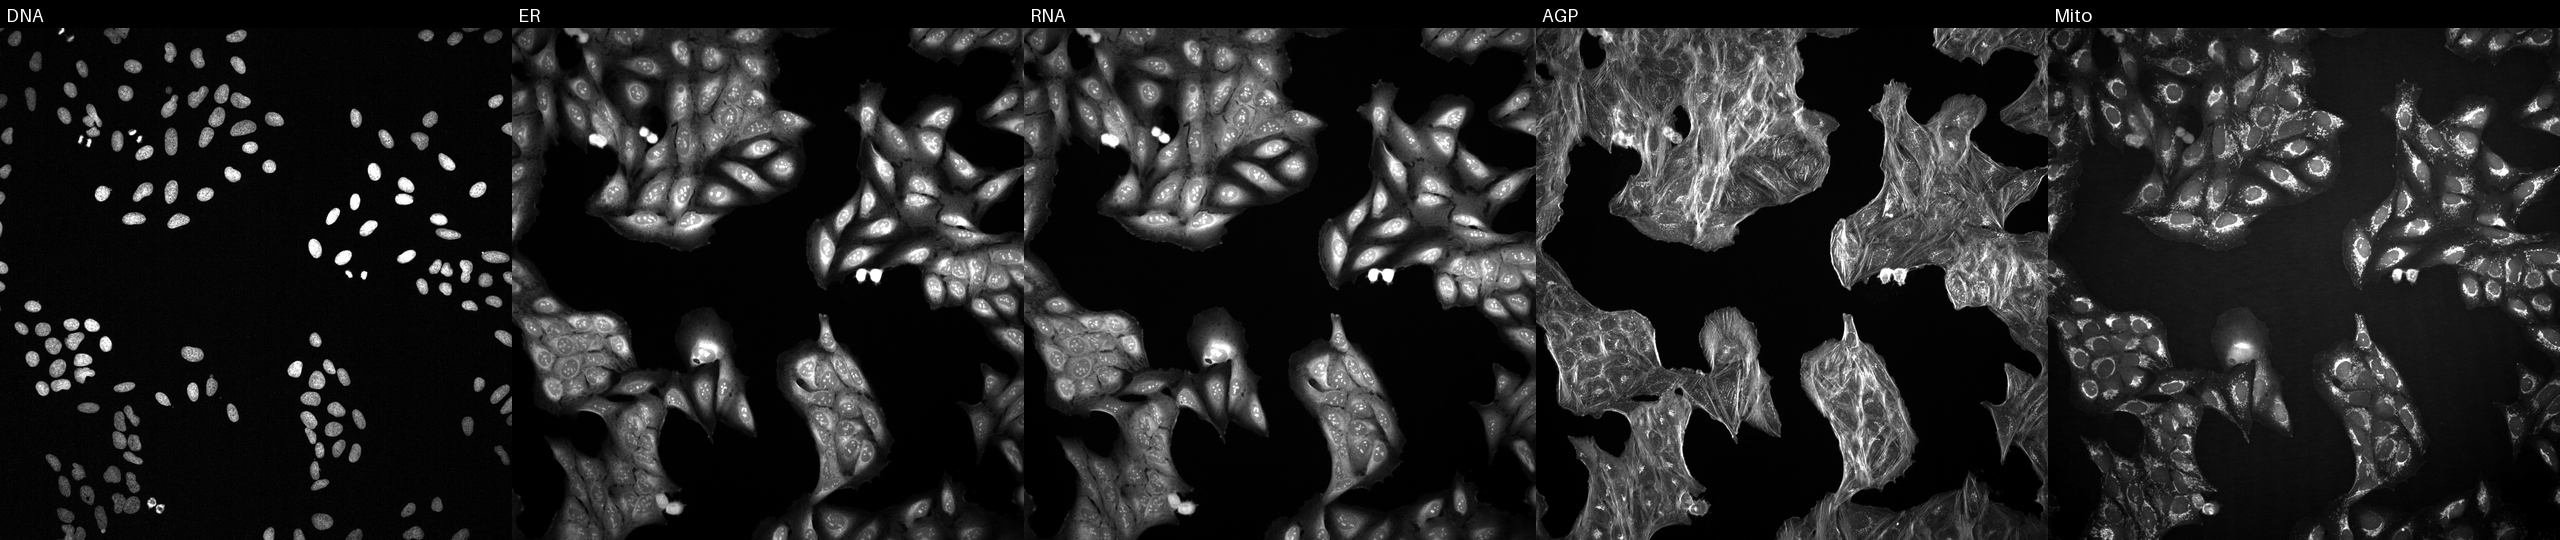
U2OS cells, Cell Painting assay, with an unidentified perturbation (not annotated in JUMP metadata). The five panels, left to right, show Hoechst 33342, concanavalin A, SYTO 14, phalloidin and WGA, MitoTracker. Each panel is percentile-stretched 16-bit fluorescence.